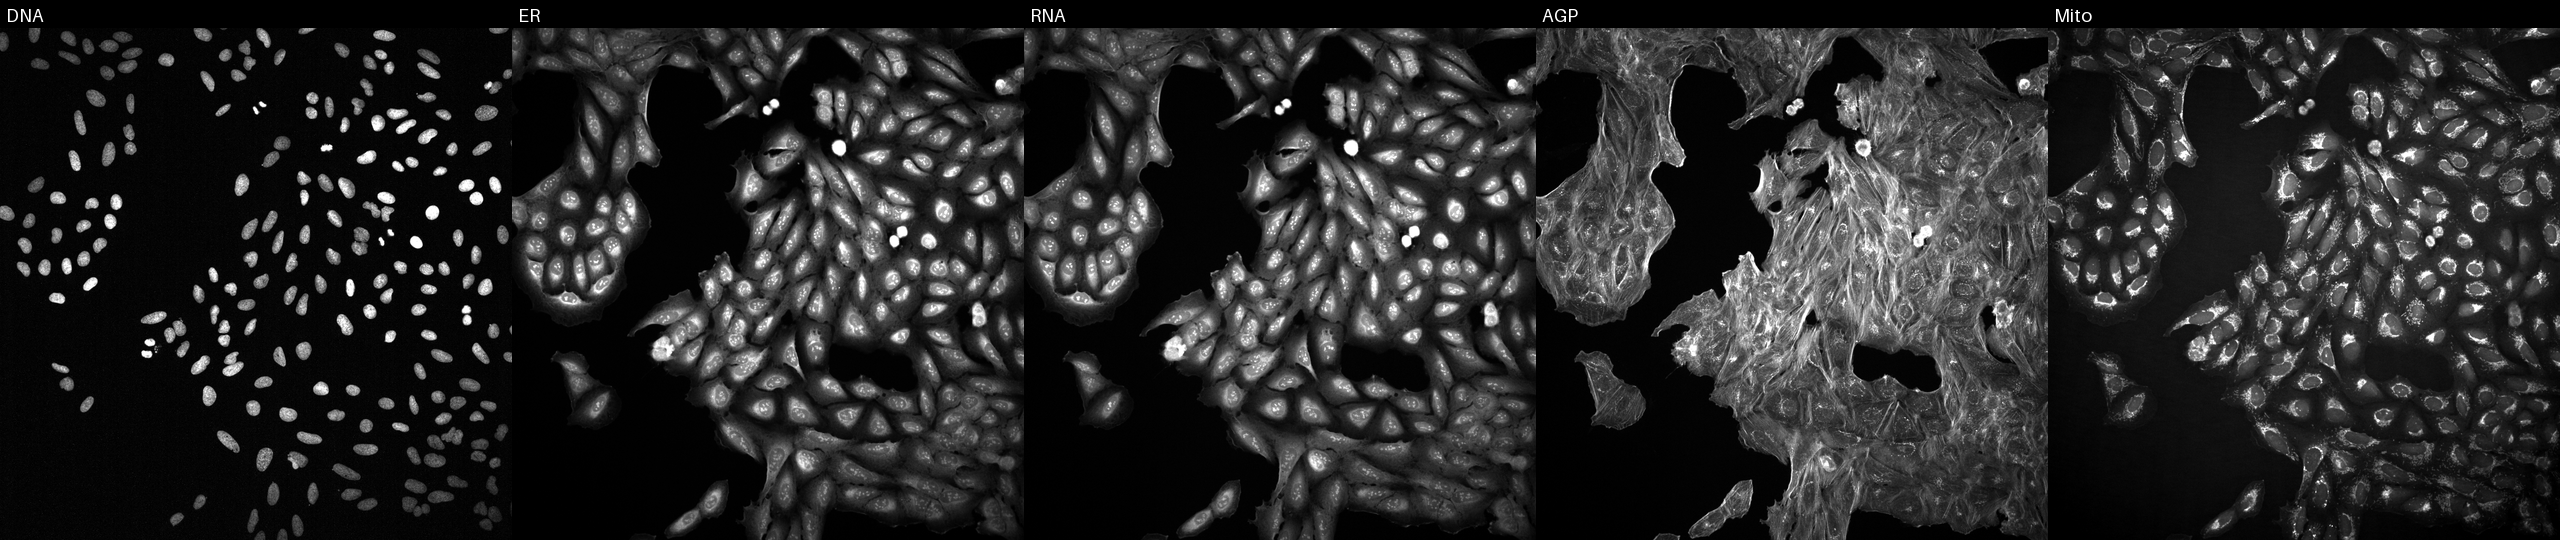
From left to right: DNA (nuclei); ER (endoplasmic reticulum); RNA (nucleoli and cytoplasmic RNA); AGP (actin cytoskeleton, Golgi, and plasma membrane); Mito (mitochondria). U2OS osteosarcoma cells treated with a small-molecule compound (InChIKey VGZSUPCWNCWDAN-UHFFFAOYSA-N). Cell Painting assay, JUMP-CP dataset. Source 2, plate 1053600674, well M08.